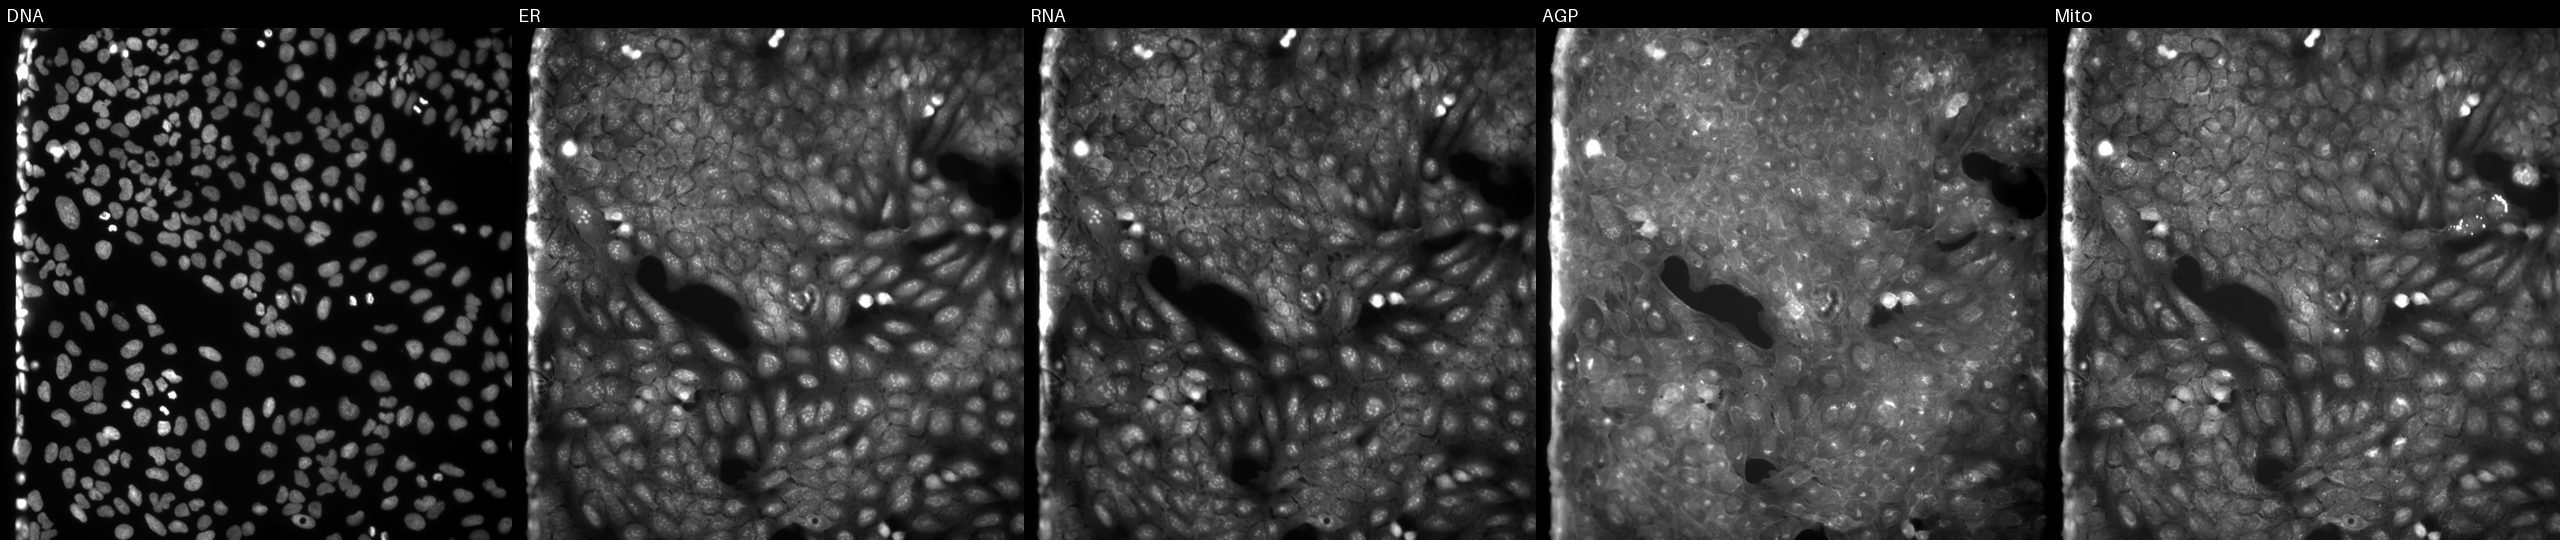
U2OS cells, Cell Painting assay, perturbed with a small-molecule compound (InChIKey FLIBDYXZBXLFMW-UHFFFAOYSA-N). The five panels, left to right, show DNA (nuclei); ER (endoplasmic reticulum); RNA (nucleoli and cytoplasmic RNA); AGP (actin cytoskeleton, Golgi, and plasma membrane); Mito (mitochondria). Each panel is percentile-stretched 16-bit fluorescence.